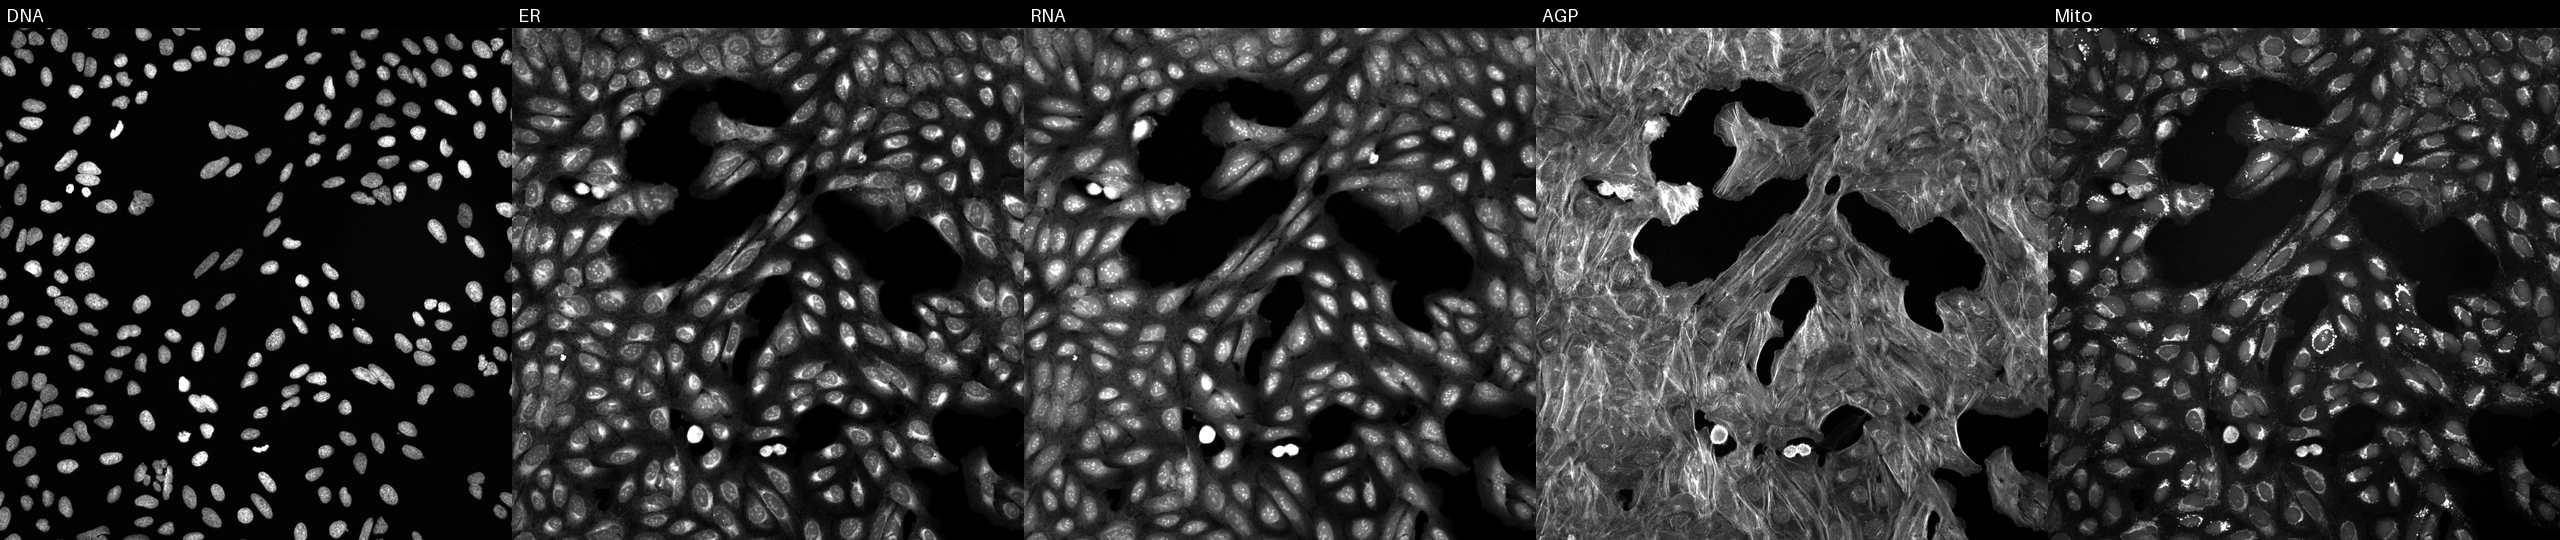
JUMP Cell Painting — COMPOUND plate. U2OS cells exposed to DMSO alone as a negative control. Panels show, left to right, DNA (nuclei); ER (endoplasmic reticulum); RNA (nucleoli and cytoplasmic RNA); AGP (actin cytoskeleton, Golgi, and plasma membrane); Mito (mitochondria).